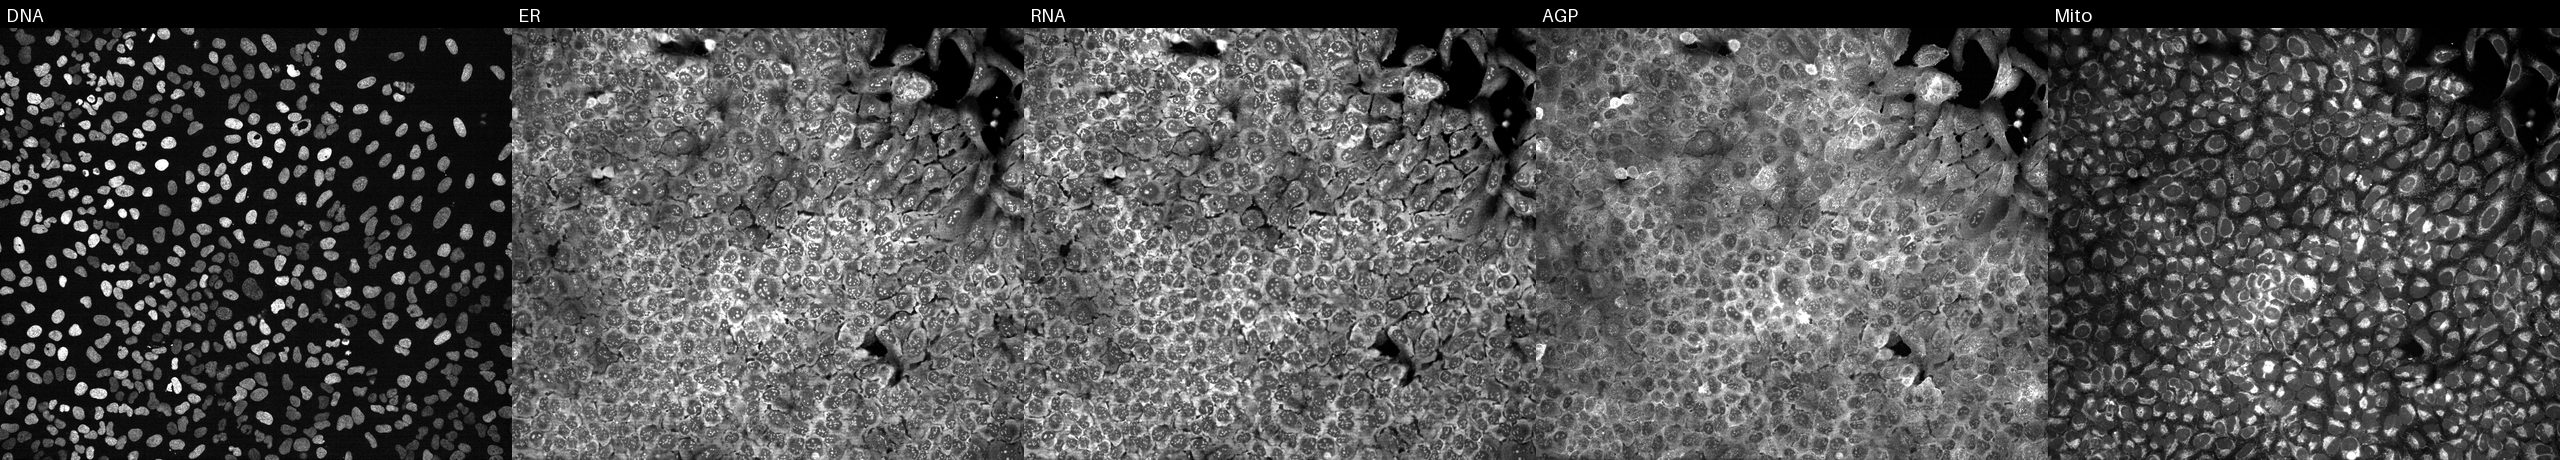
From left to right: DNA (nuclei); ER (endoplasmic reticulum); RNA (nucleoli and cytoplasmic RNA); AGP (actin cytoskeleton, Golgi, and plasma membrane); Mito (mitochondria). U2OS osteosarcoma cells following CRISPR knockout of SLC25A3 (JUMP id JCP2022_806456). Cell Painting assay, JUMP-CP dataset. Source 13, plate CP-CC9-R4-03, well G16.